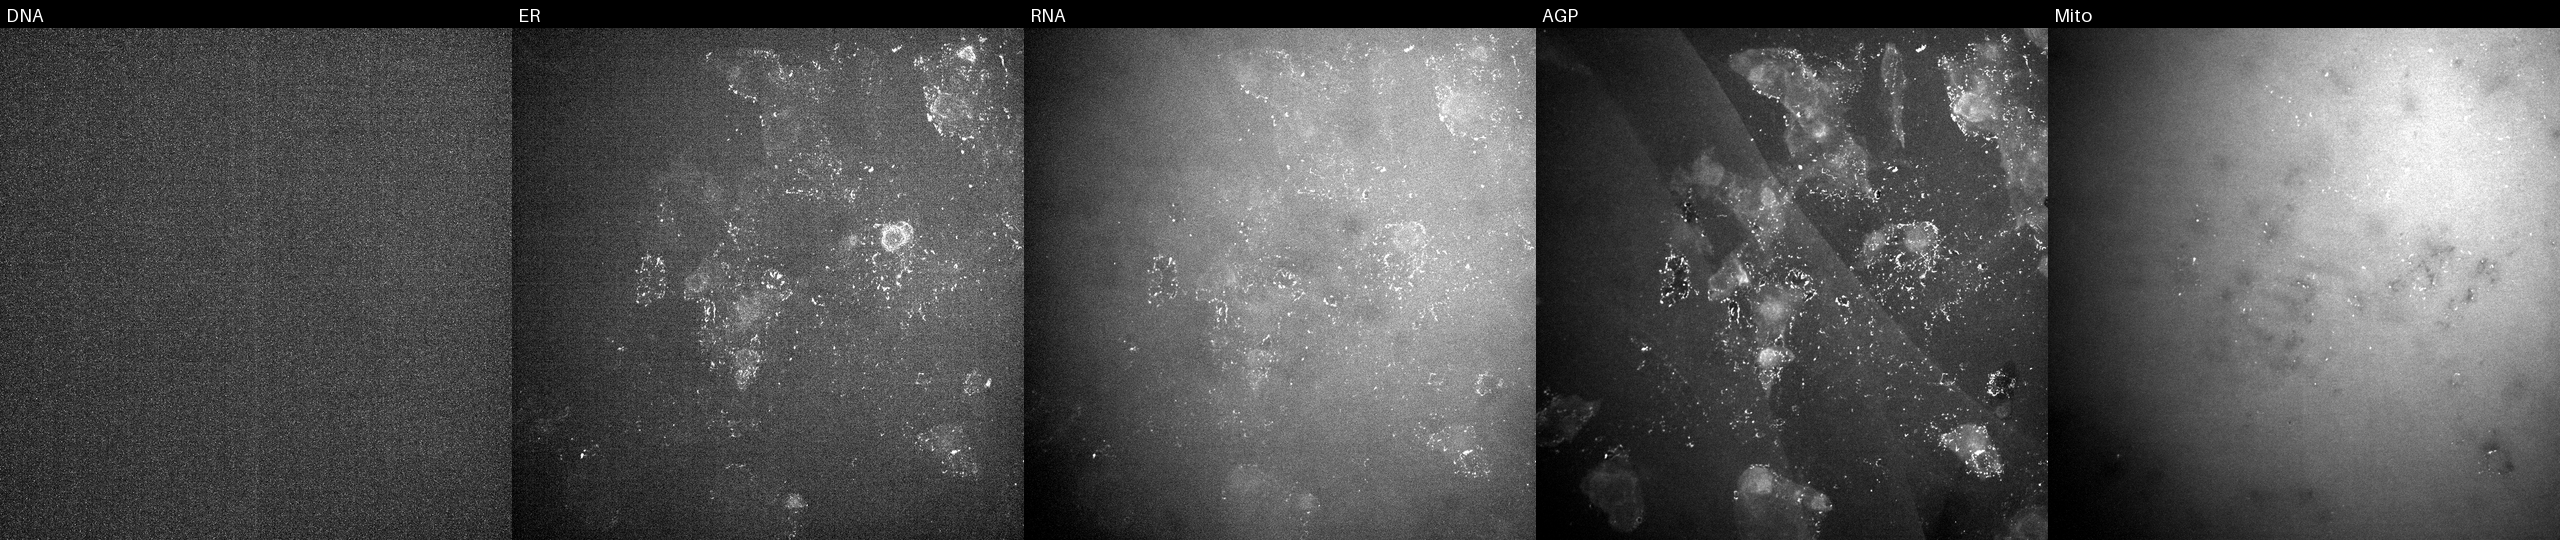
Panels show, left to right, DNA, ER, RNA, AGP, and Mito. U2OS osteosarcoma cells treated with a small-molecule compound (InChIKey PKCYYPHSCUSQDK-UHFFFAOYSA-N) [SMILES: Cc1ccc(C=C2CNCC(=Cc3ccc(C)cc3)C2=O)cc1] (JUMP id JCP2022_069131). Cell Painting assay, JUMP-CP dataset.